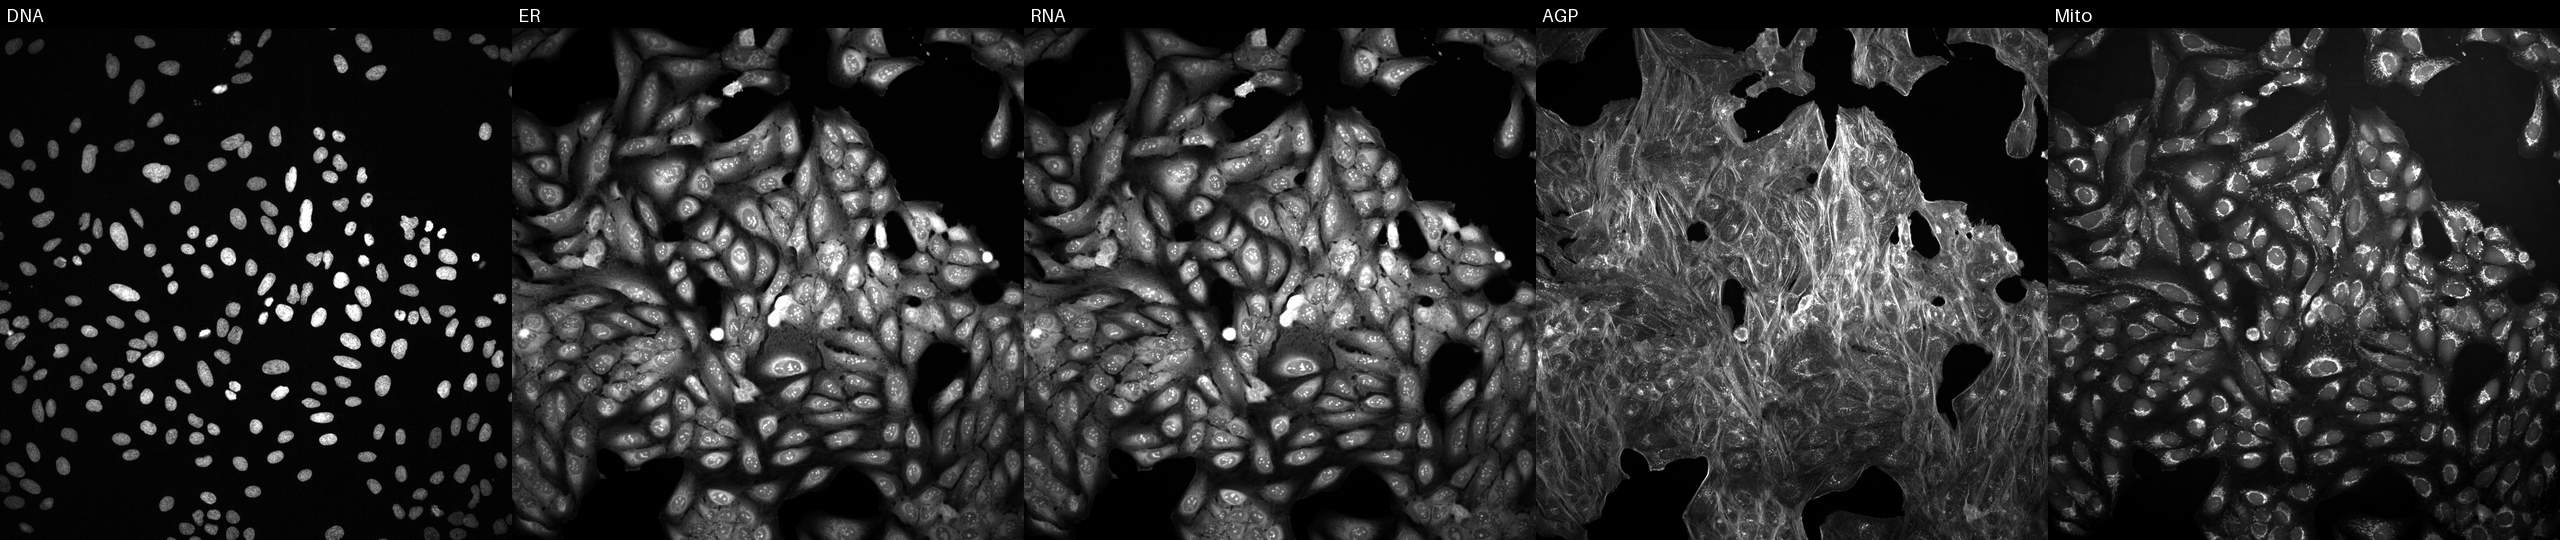
The five panels, left to right, show DNA (nuclei); ER (endoplasmic reticulum); RNA (nucleoli and cytoplasmic RNA); AGP (actin cytoskeleton, Golgi, and plasma membrane); Mito (mitochondria). U2OS osteosarcoma cells perturbed with a small-molecule compound (InChIKey DXZRBHUCOHBAHP-UHFFFAOYSA-N). Cell Painting assay, JUMP-CP dataset.